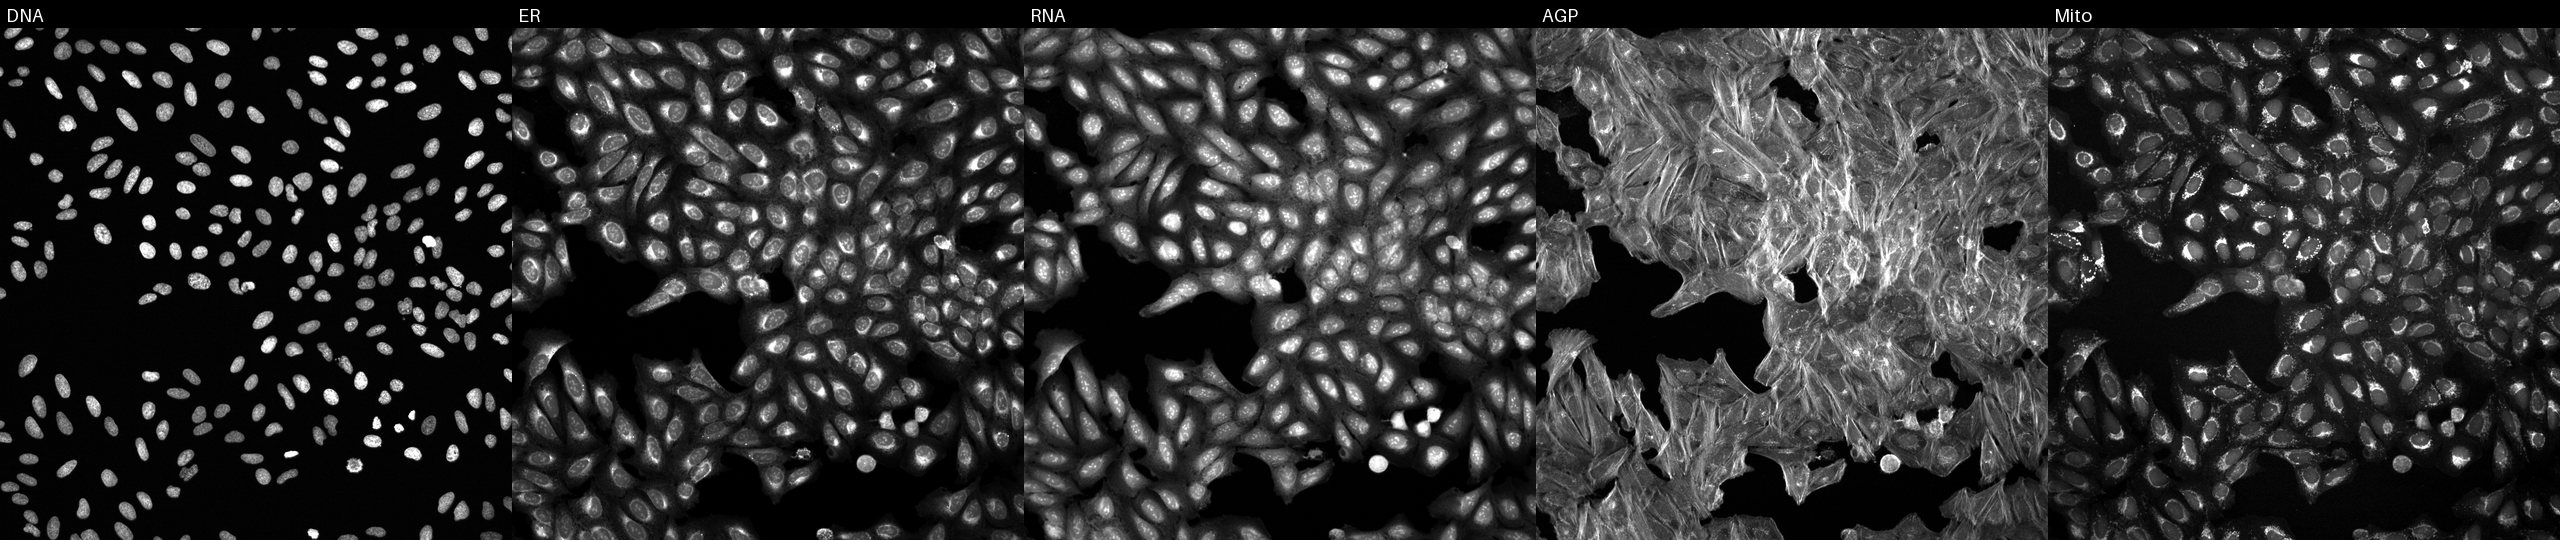
Panels show, left to right, Hoechst 33342, concanavalin A, SYTO 14, phalloidin and WGA, MitoTracker. U2OS osteosarcoma cells exposed to a small-molecule compound [SMILES: COc1ccc(-c2noc3nc(C)cc(C(=O)Nc4cc(C)ccc4OC(F)F)c23)cc1] (JUMP id JCP2022_037758). Cell Painting assay, JUMP-CP dataset.